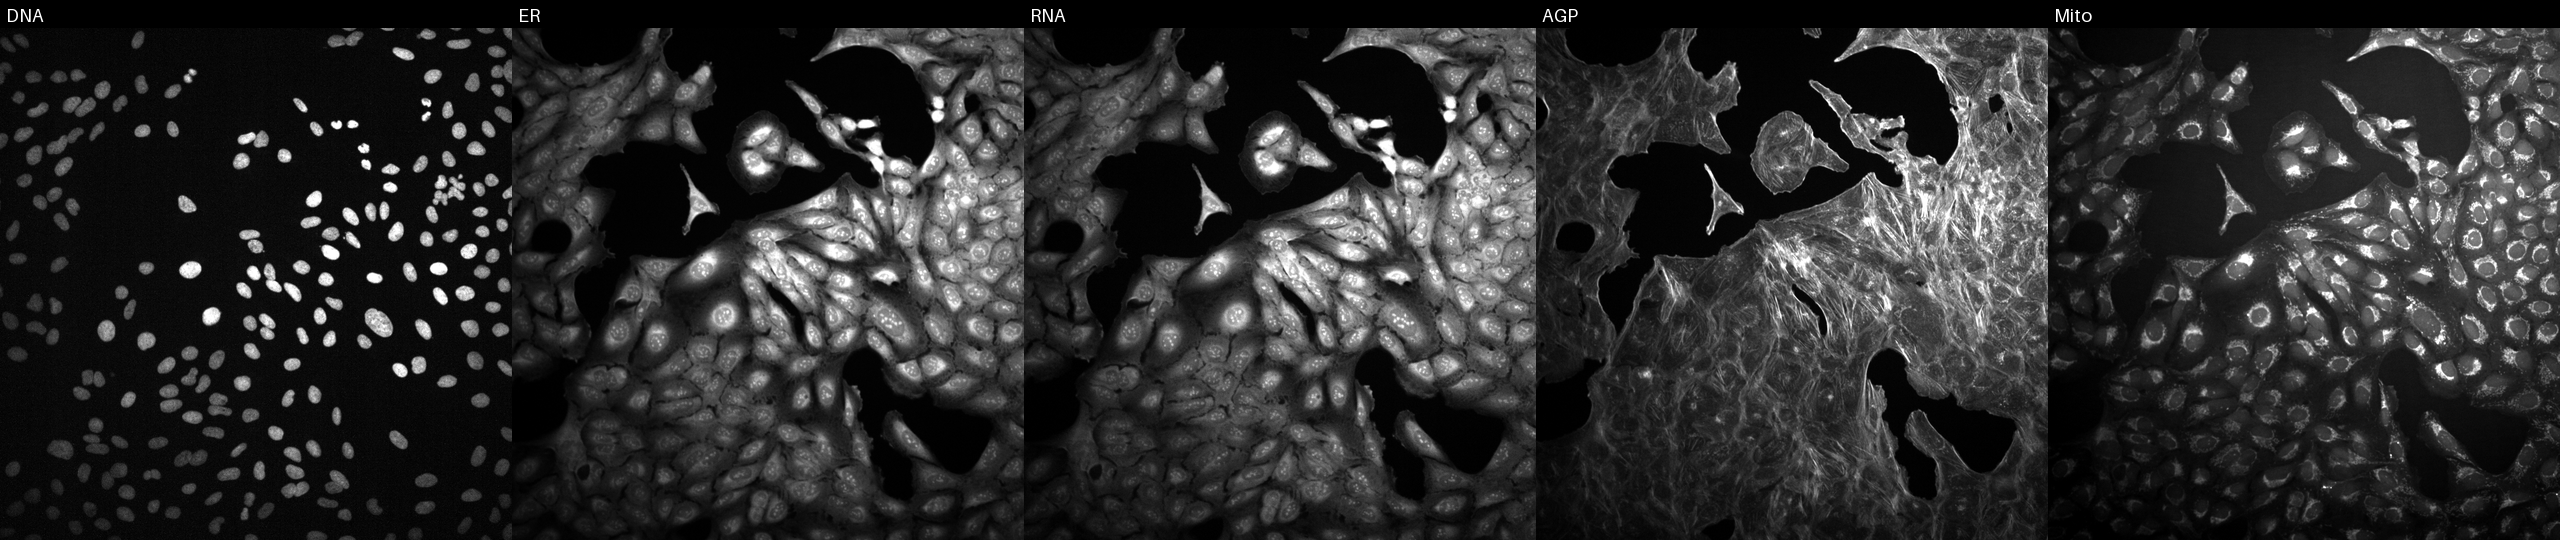
JUMP Cell Painting — TARGET2 plate. U2OS cells exposed to DMSO alone as a negative control (JUMP id JCP2022_033924). Panels show, left to right, Hoechst 33342, concanavalin A, SYTO 14, phalloidin and WGA, MitoTracker.